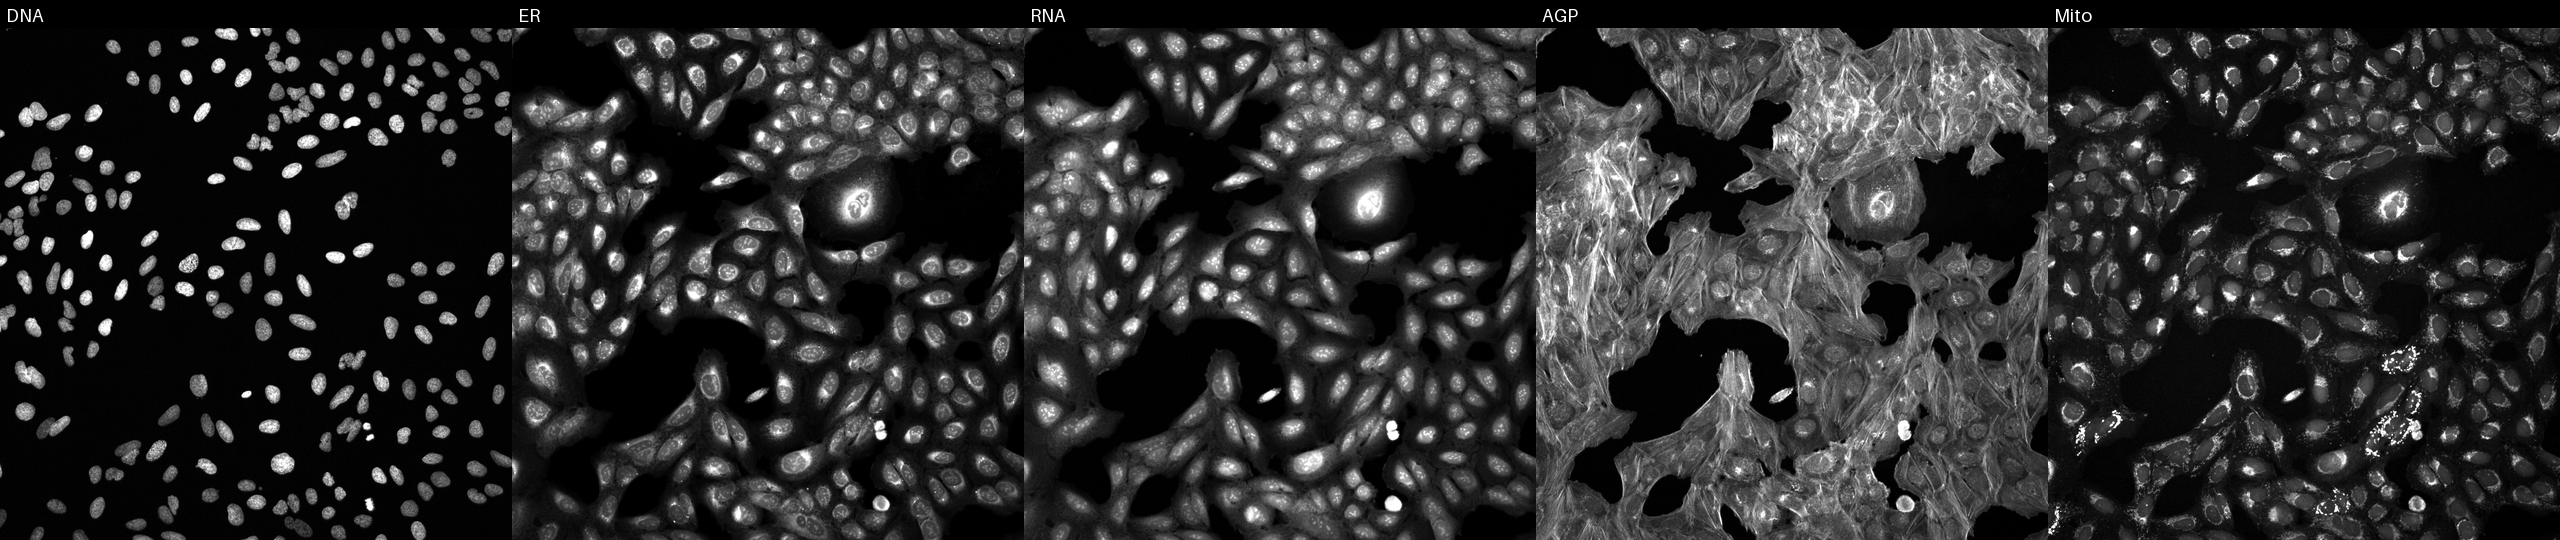
Channels (left→right): DNA, ER, RNA, AGP, and Mito. U2OS osteosarcoma cells exposed to a small-molecule compound (InChIKey YTYWPVWRFOMCOX-UHFFFAOYSA-N) (JUMP id JCP2022_110842). Cell Painting assay, JUMP-CP dataset. Source 6, plate 110000293083, well D18.